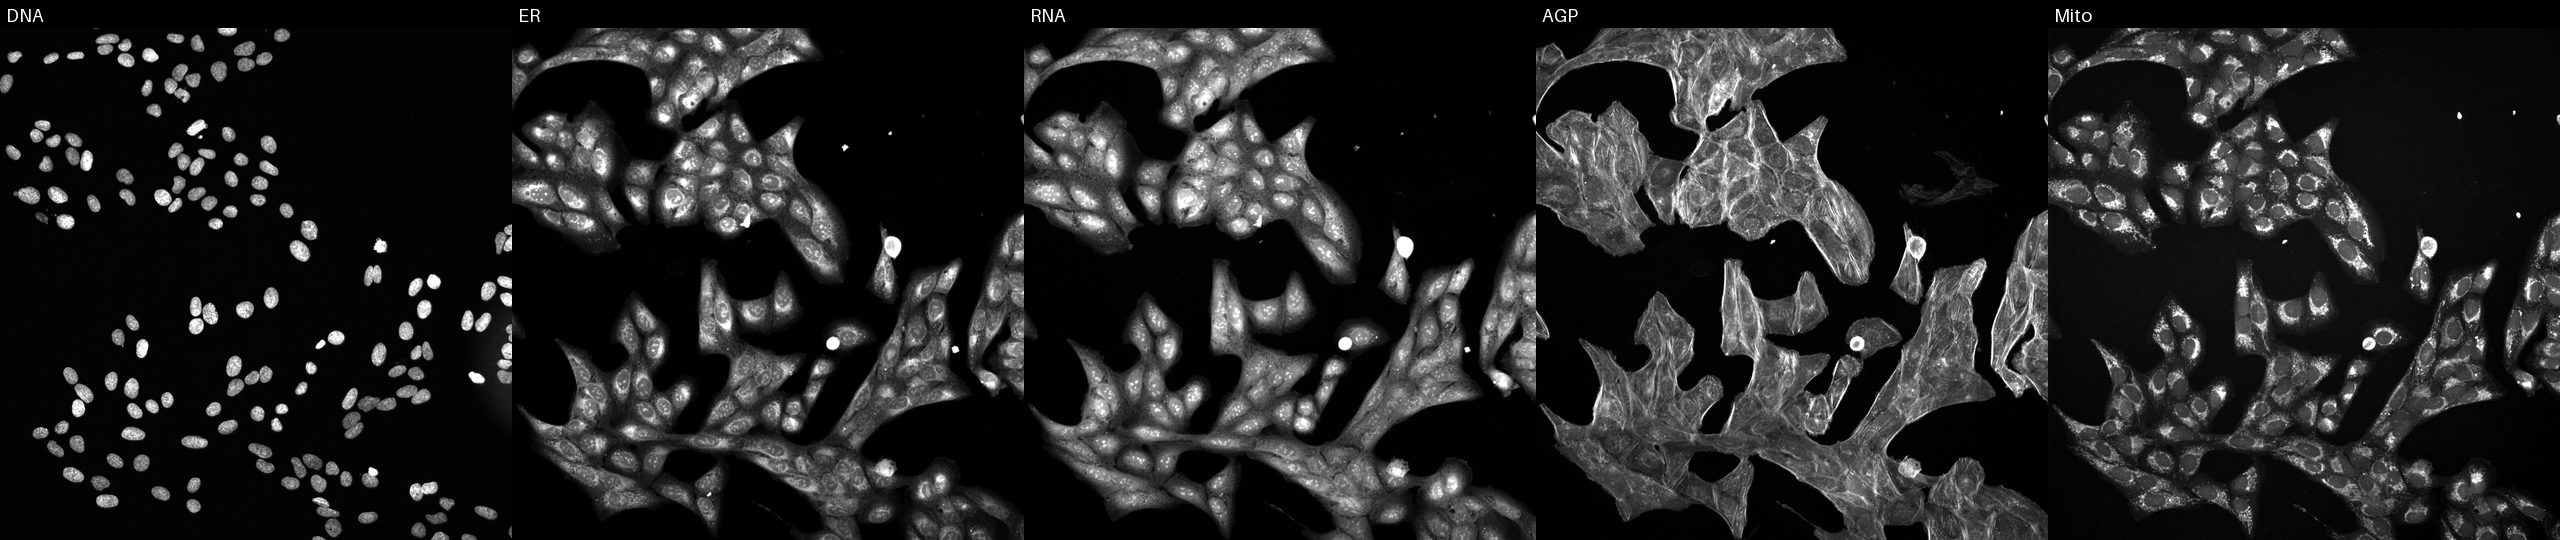
Panels show, left to right, DNA (nuclei); ER (endoplasmic reticulum); RNA (nucleoli and cytoplasmic RNA); AGP (actin cytoskeleton, Golgi, and plasma membrane); Mito (mitochondria). U2OS osteosarcoma cells treated with a small-molecule compound [SMILES: OC(CN1CCNCC1)Cn1c2ccc(Br)cc2c2cc(Br)ccc21]. Cell Painting assay, JUMP-CP dataset.